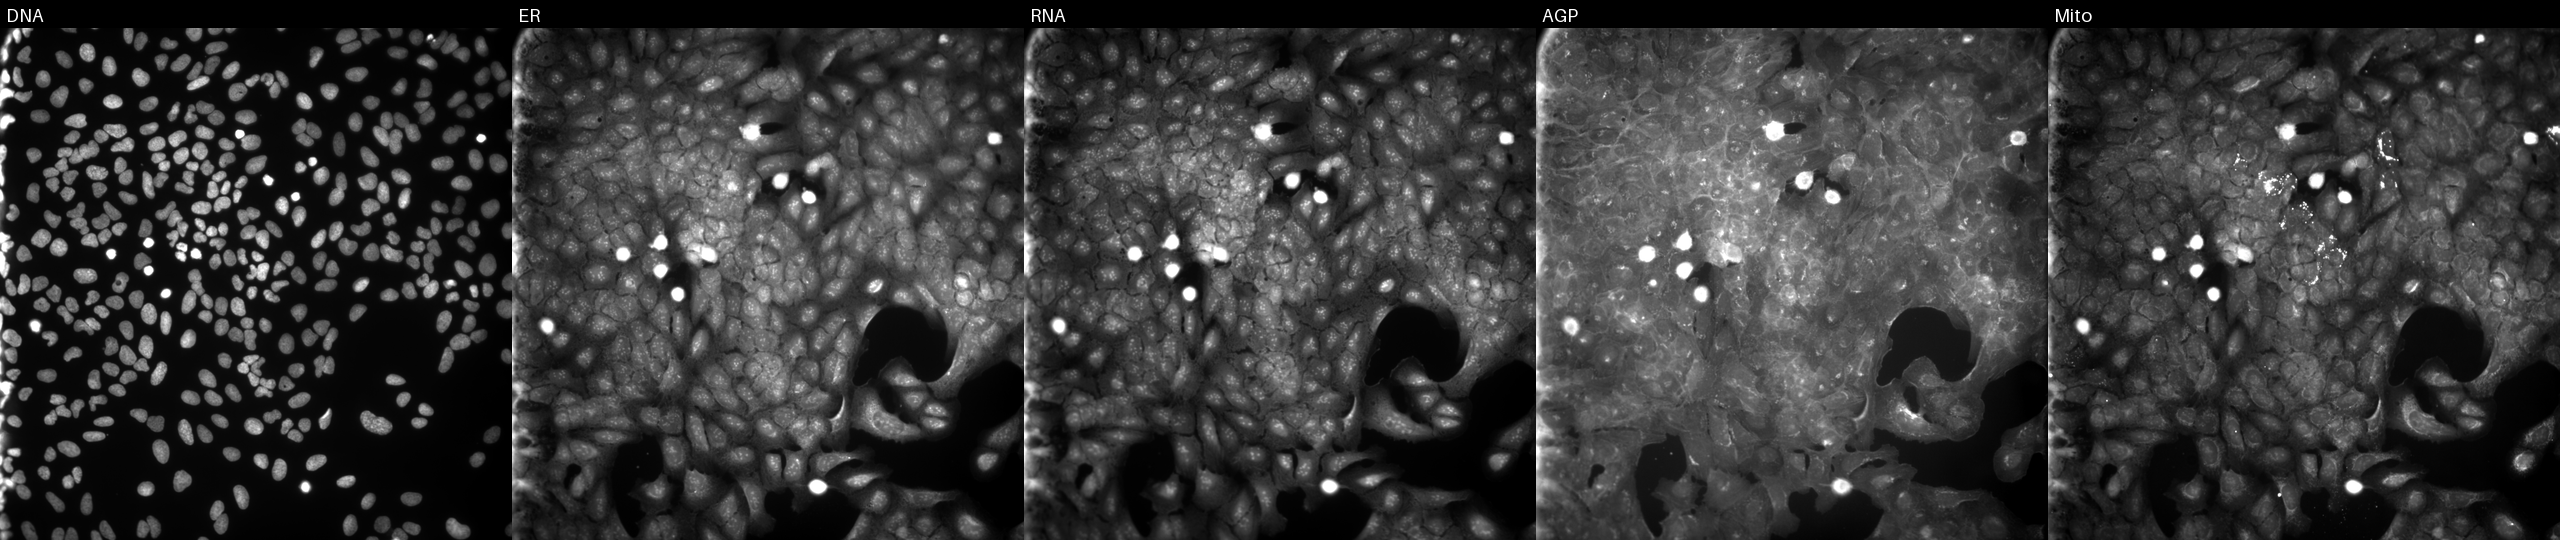
U2OS cells, Cell Painting assay, perturbed with a small-molecule compound (InChIKey YOROGGFJOSGAAV-UHFFFAOYSA-N). From left to right: Hoechst 33342, concanavalin A, SYTO 14, phalloidin and WGA, MitoTracker. Each panel is percentile-stretched 16-bit fluorescence. Source 9, plate GR00003381, well U09.